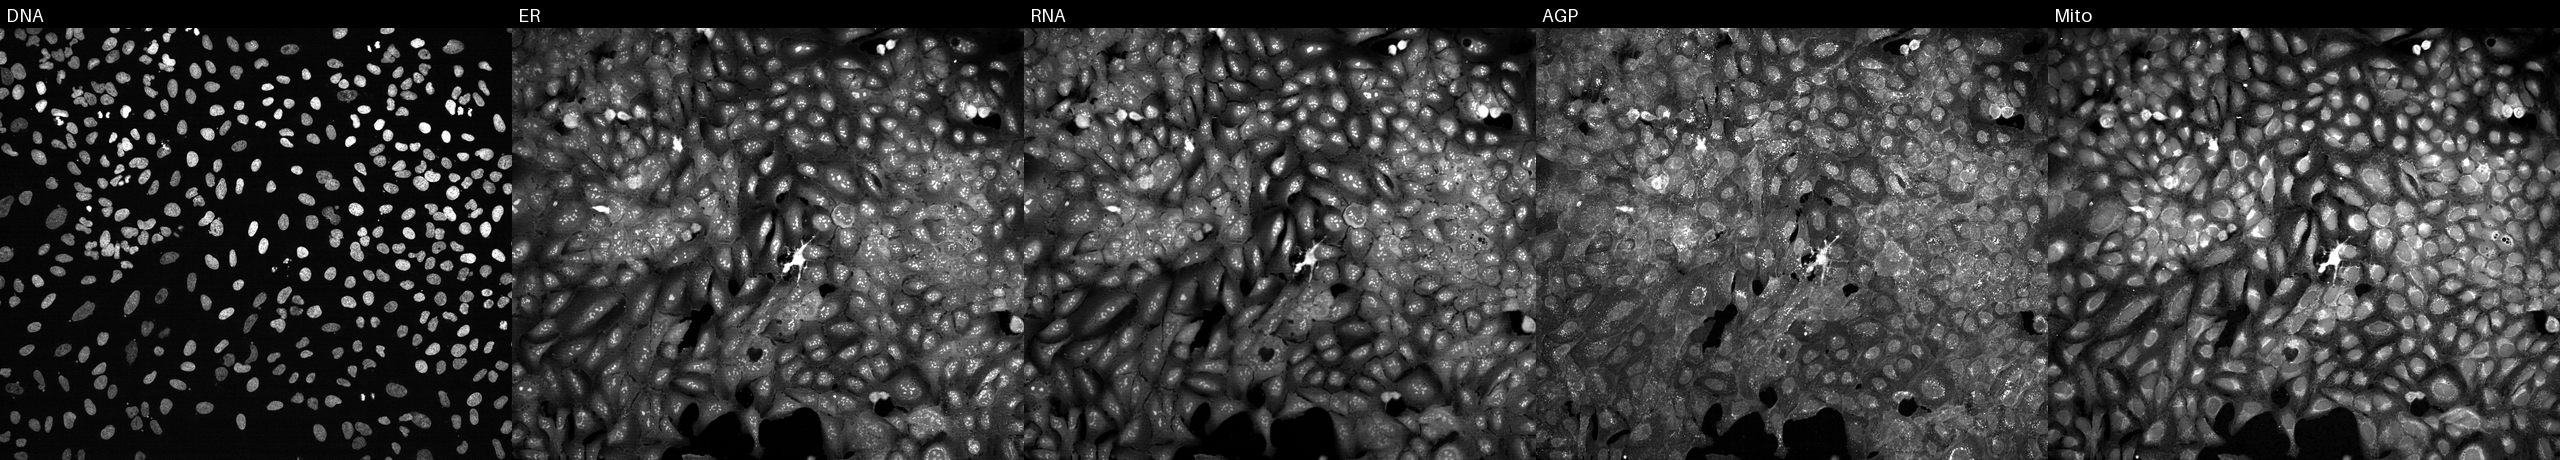
JUMP Cell Painting — CRISPR plate. U2OS cells following CRISPR knockout of MOCOS (JUMP id JCP2022_804235). From left to right: DNA, ER, RNA, AGP, and Mito.